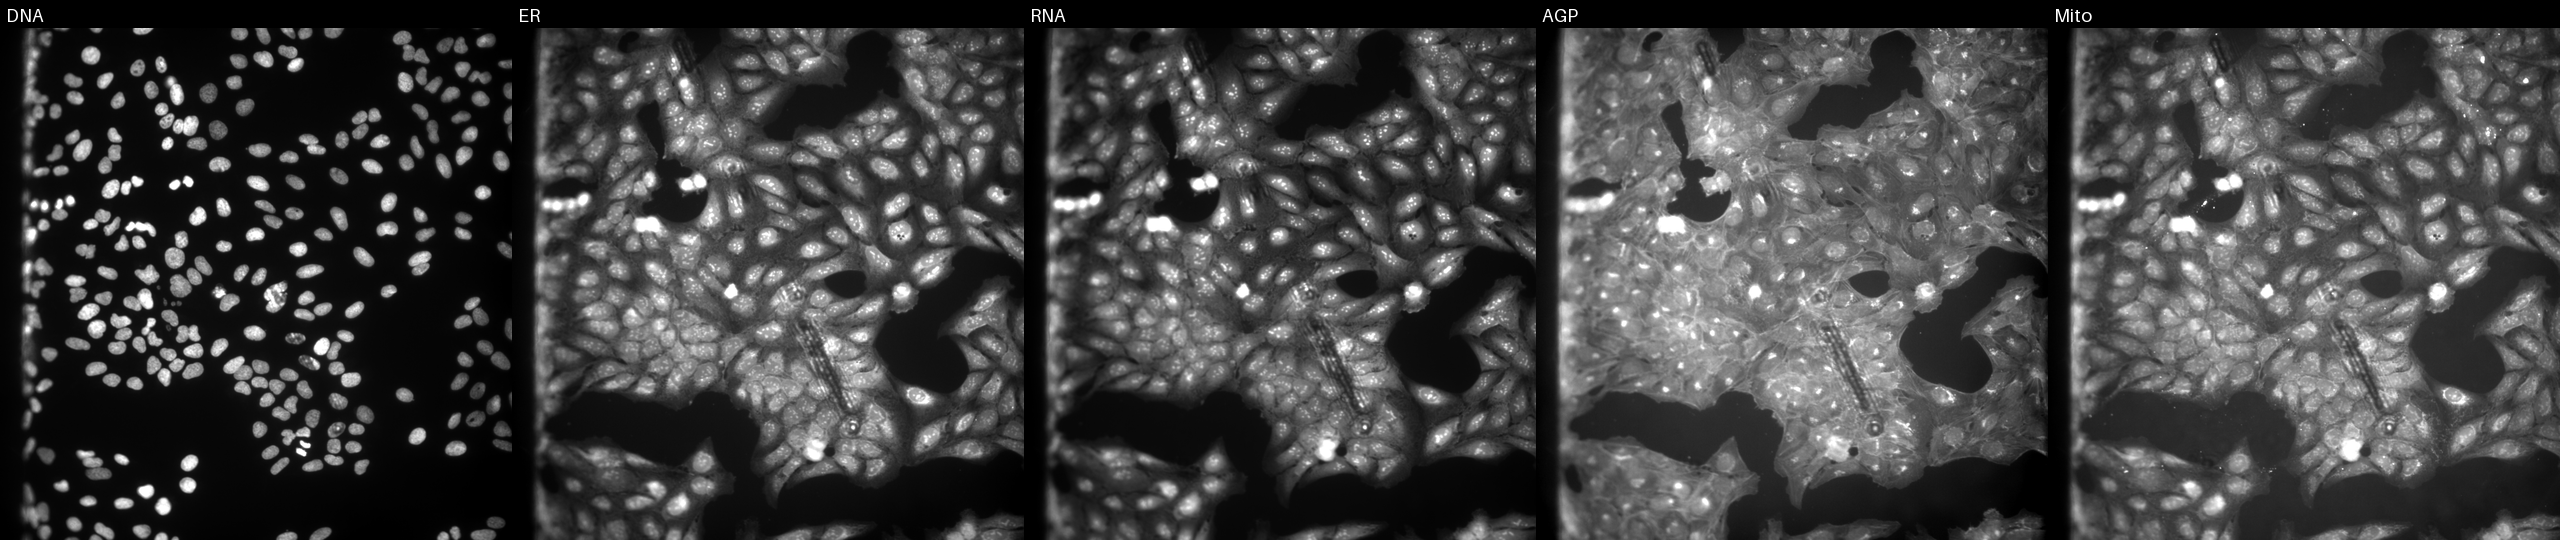
The five panels, left to right, show Hoechst 33342, concanavalin A, SYTO 14, phalloidin and WGA, MitoTracker. U2OS osteosarcoma cells treated with a small-molecule compound (InChIKey HKPDYQSNDOCOQL-UHFFFAOYSA-N) [SMILES: CCCC(=O)Nc1ccc2nn(-c3ccc(CC)cc3)nc2c1] (JUMP id JCP2022_030823). Cell Painting assay, JUMP-CP dataset.